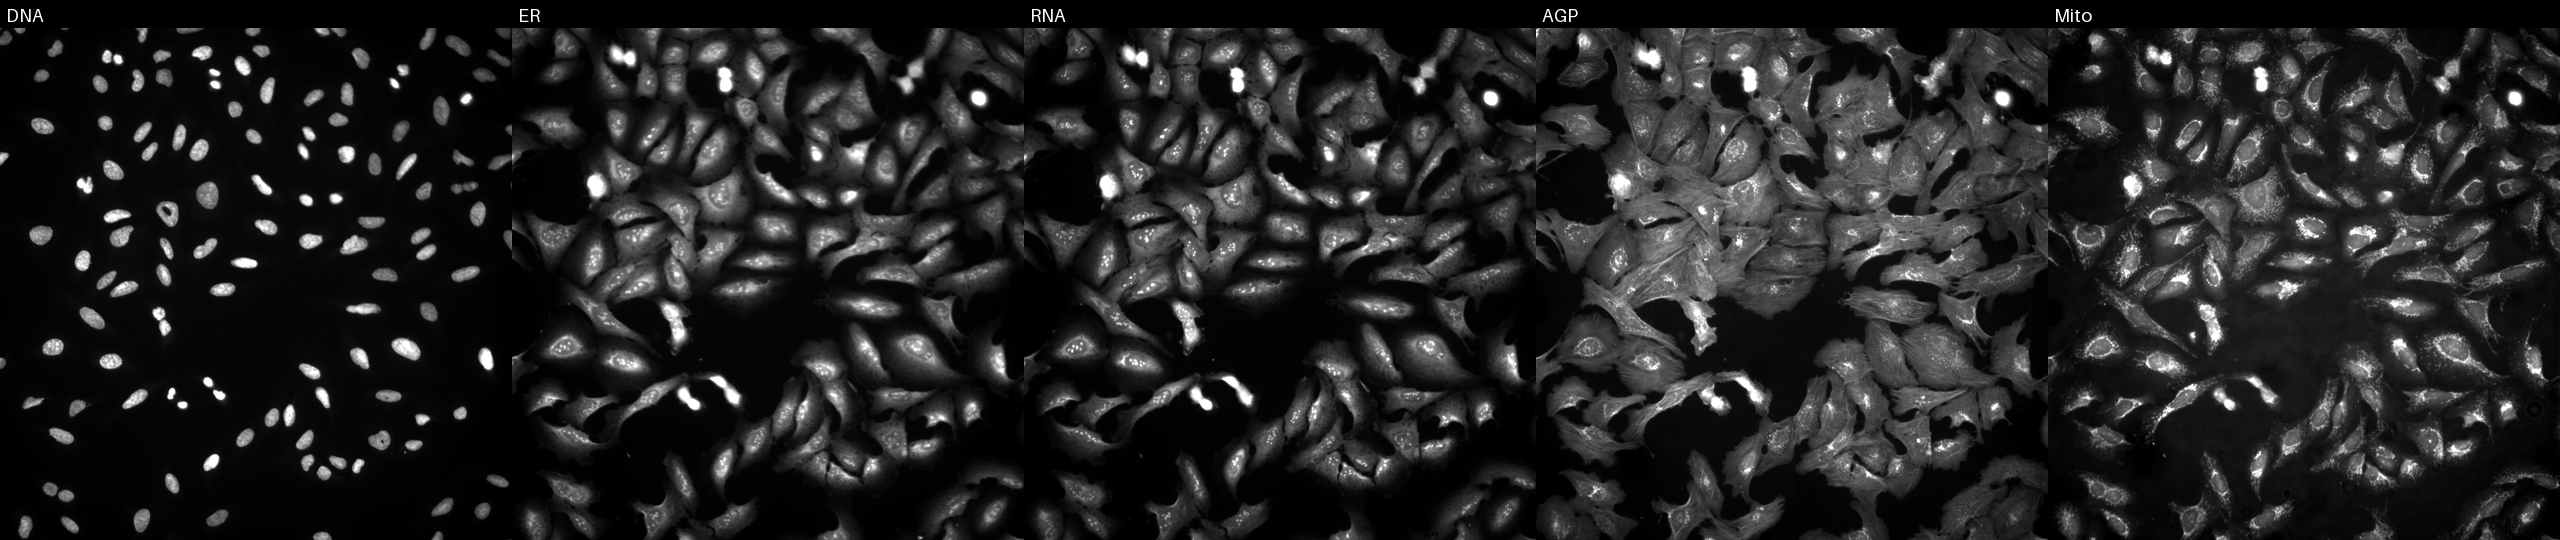
Five-channel Cell Painting image of U2OS cells overexpressing TRIQK via ORF transduction (JUMP id JCP2022_912643). From left to right: DNA, ER, RNA, AGP, and Mito. Source 4, plate BR00124784, well B15.